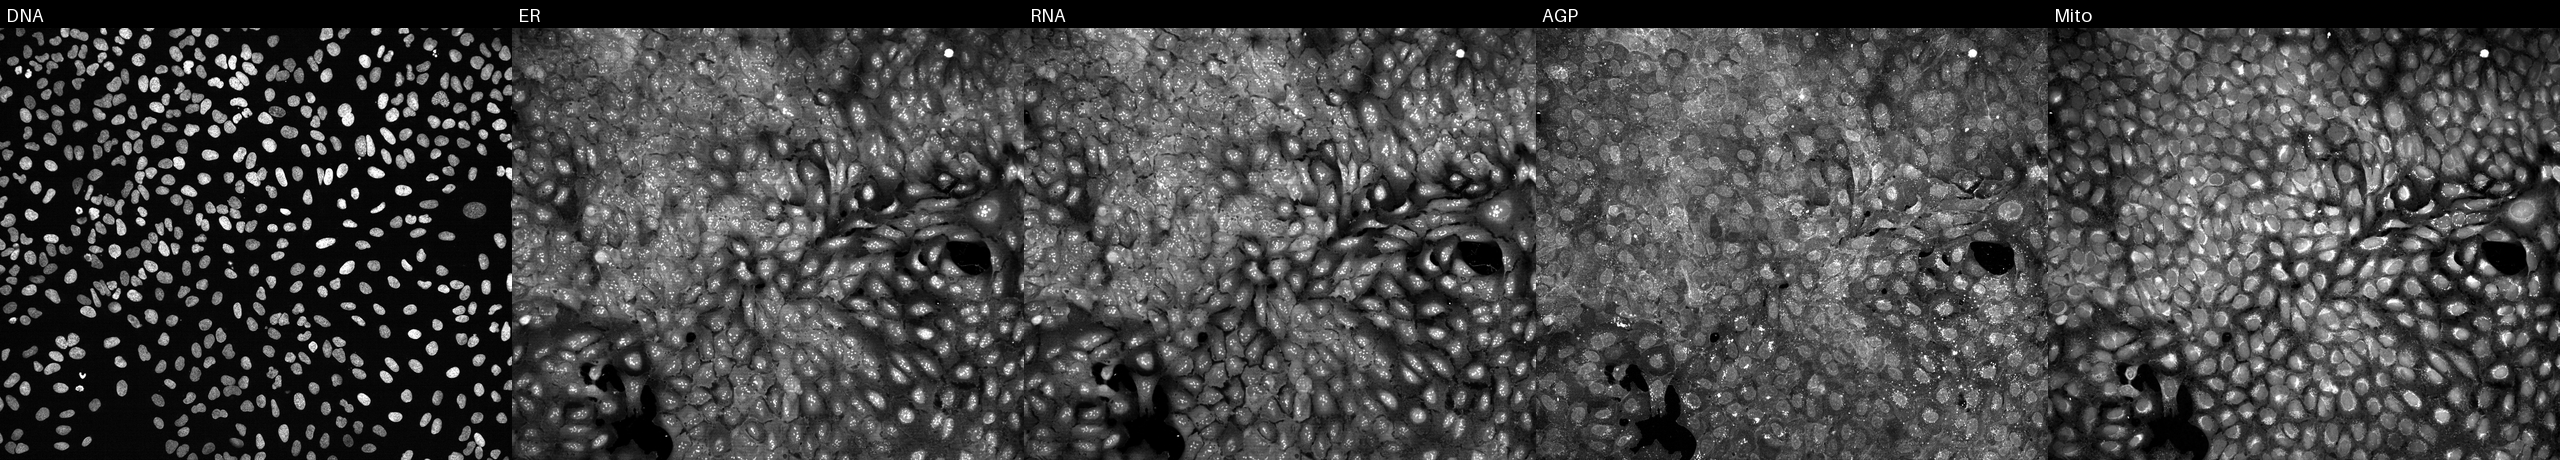
This image strip shows the five Cell Painting channels for a single field of U2OS cells with no CRISPR guide (negative control) (JUMP id JCP2022_800001). The five panels, left to right, show DNA, ER, RNA, AGP, and Mito.